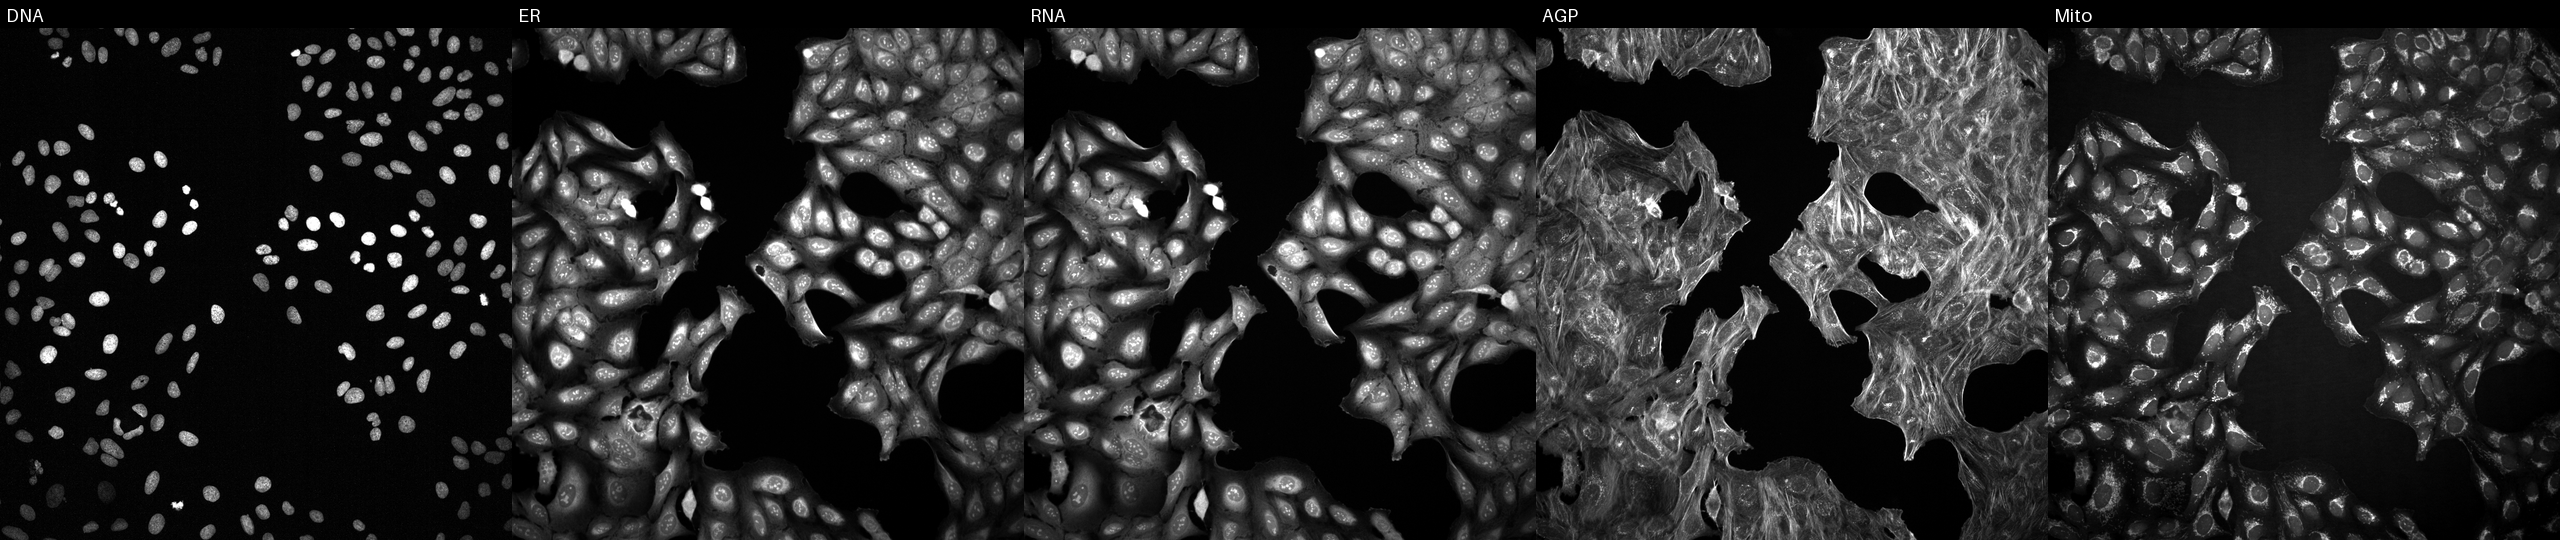
Panels show, left to right, DNA (nuclei); ER (endoplasmic reticulum); RNA (nucleoli and cytoplasmic RNA); AGP (actin cytoskeleton, Golgi, and plasma membrane); Mito (mitochondria). U2OS osteosarcoma cells with an unidentified perturbation (not annotated in JUMP metadata). Cell Painting assay, JUMP-CP dataset.